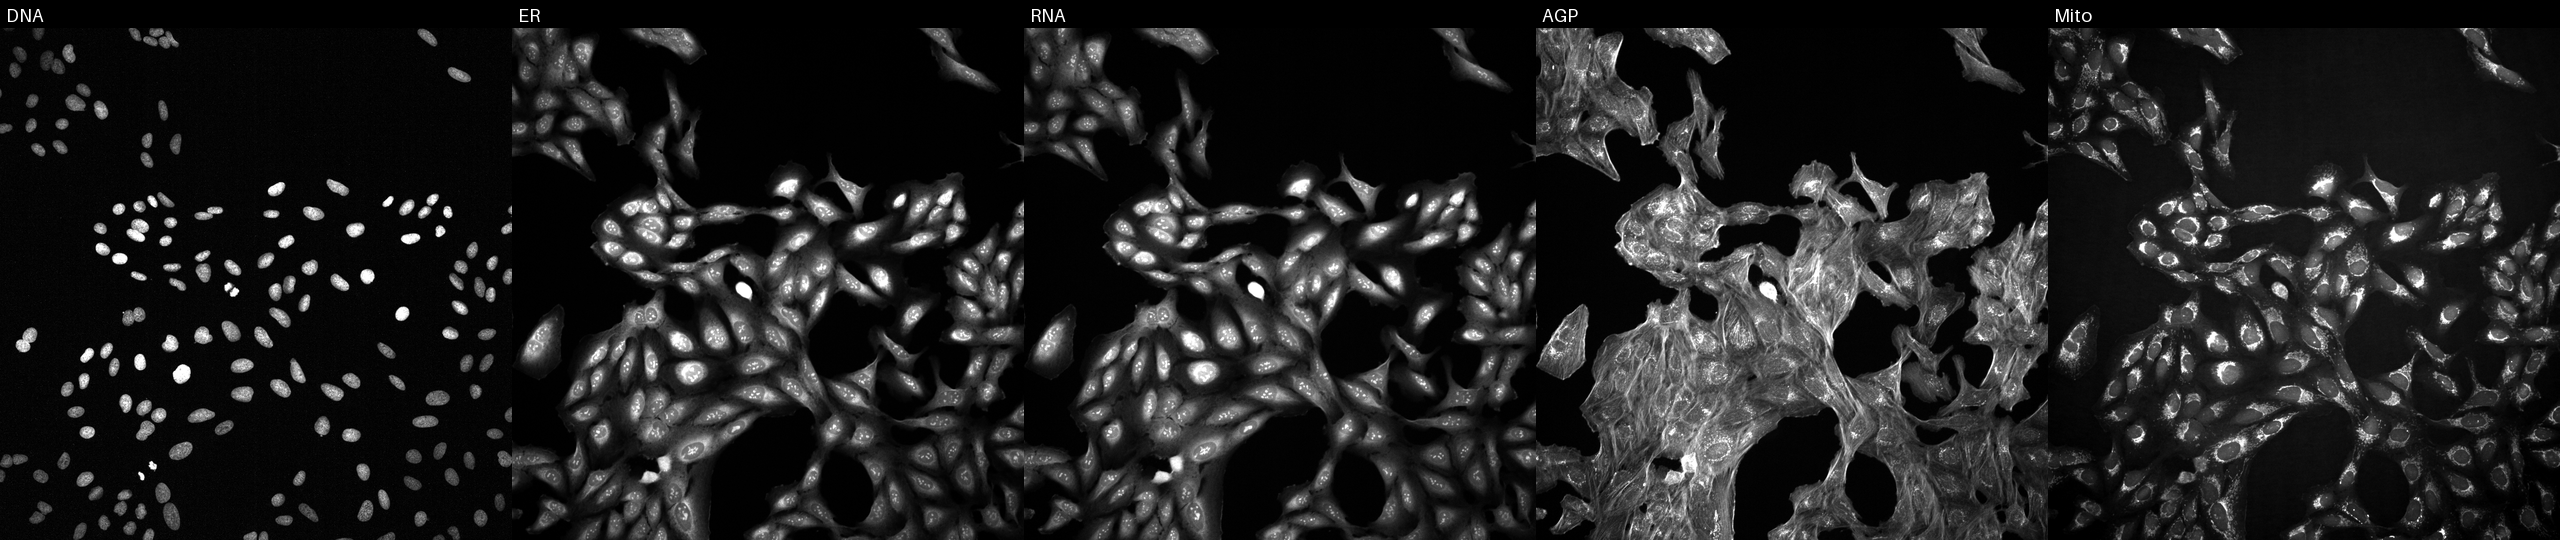
Five-channel Cell Painting image of U2OS cells treated with a small-molecule compound. From left to right: DNA (nuclei); ER (endoplasmic reticulum); RNA (nucleoli and cytoplasmic RNA); AGP (actin cytoskeleton, Golgi, and plasma membrane); Mito (mitochondria).